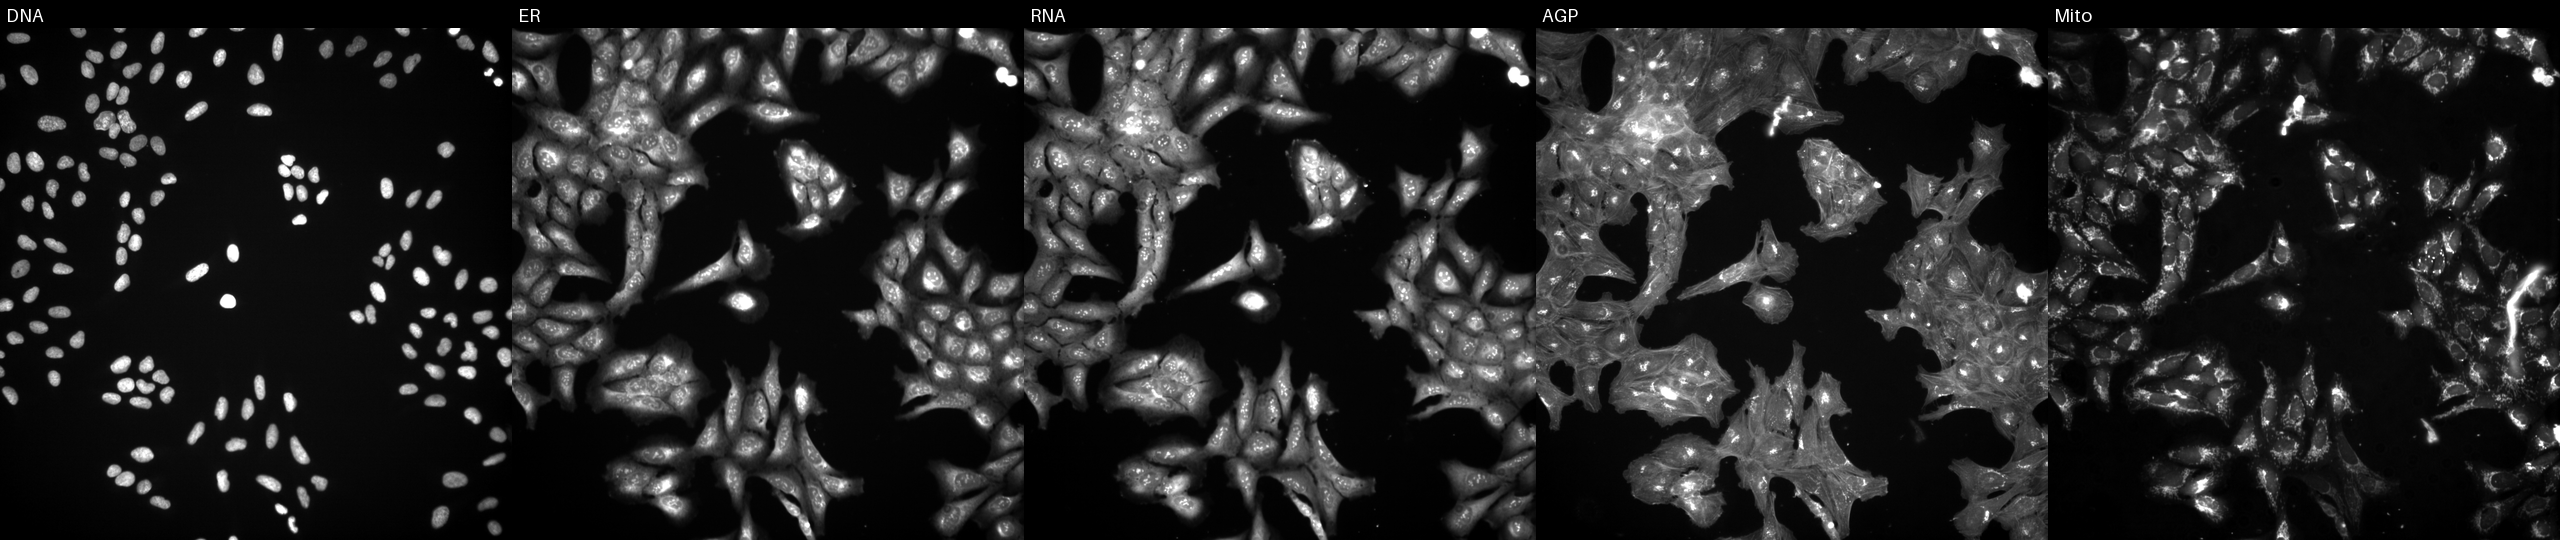
Five-channel Cell Painting image of U2OS cells exposed to a small-molecule compound (InChIKey CMSMOCZEIVJLDB-UHFFFAOYSA-N) [SMILES: O=P1(N(CCCl)CCCl)NCCCO1] (JUMP id JCP2022_012146). Channels (left→right): DNA, ER, RNA, AGP, and Mito.